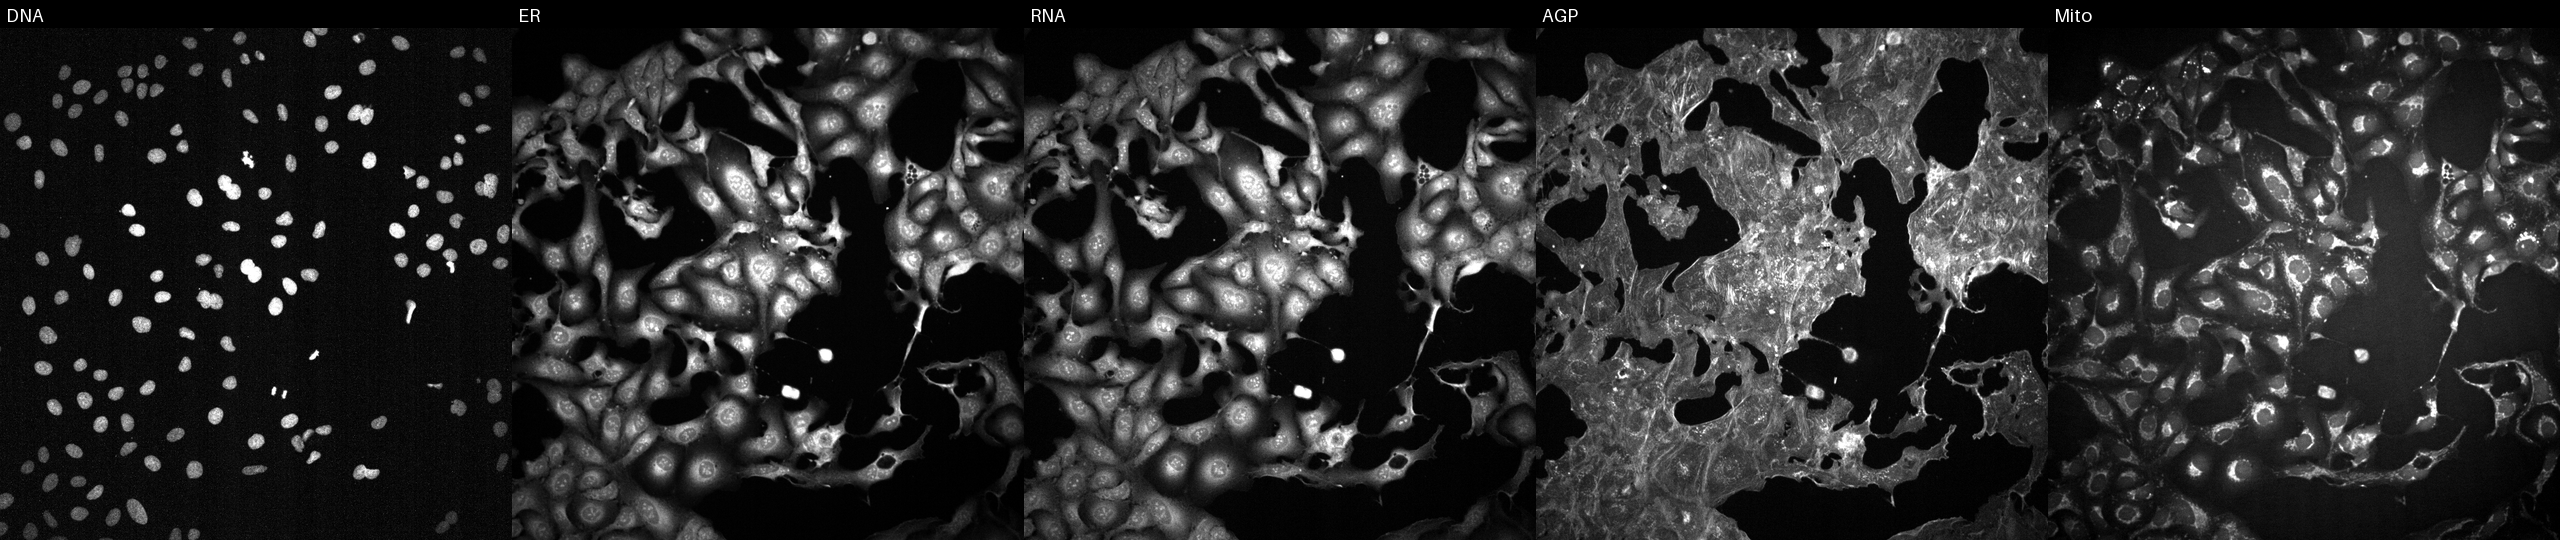
Channels (left→right): Hoechst 33342, concanavalin A, SYTO 14, phalloidin and WGA, MitoTracker. U2OS osteosarcoma cells exposed to a small-molecule compound (InChIKey GDVRVPIXWXOKQO-UHFFFAOYSA-N) [SMILES: O=C(N=c1[nH]c(-c2ccncc2)cs1)NCc1cccc(O)c1]. Cell Painting assay, JUMP-CP dataset.